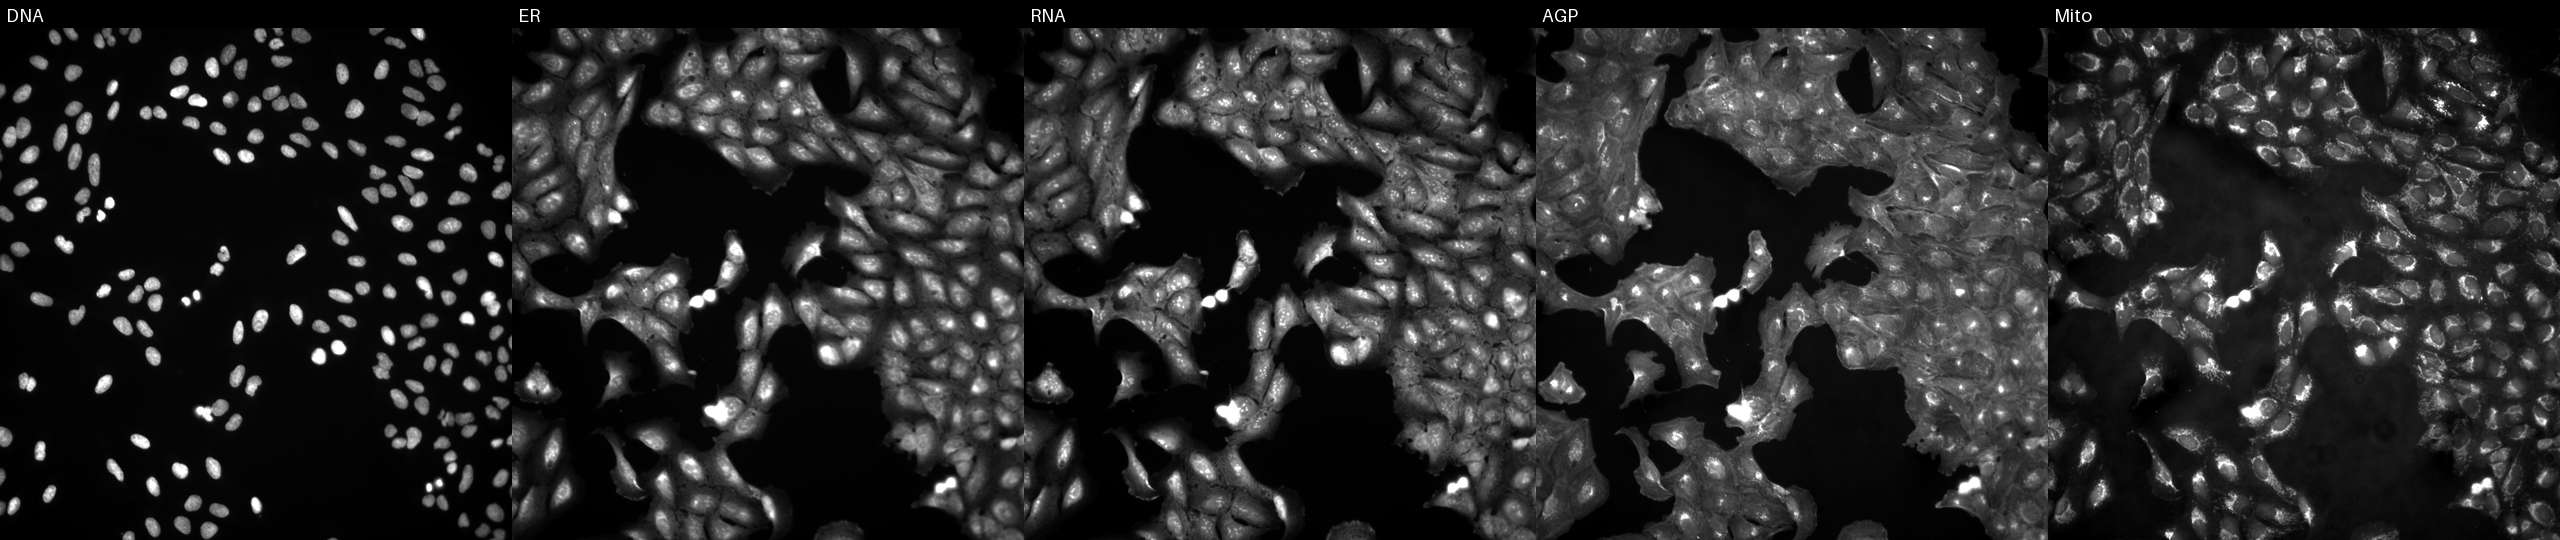
Panels show, left to right, Hoechst 33342, concanavalin A, SYTO 14, phalloidin and WGA, MitoTracker. U2OS osteosarcoma cells in an empty control well (no perturbation) (JUMP id JCP2022_999999). Cell Painting assay, JUMP-CP dataset. Source 4, plate BR00123946, well A22.